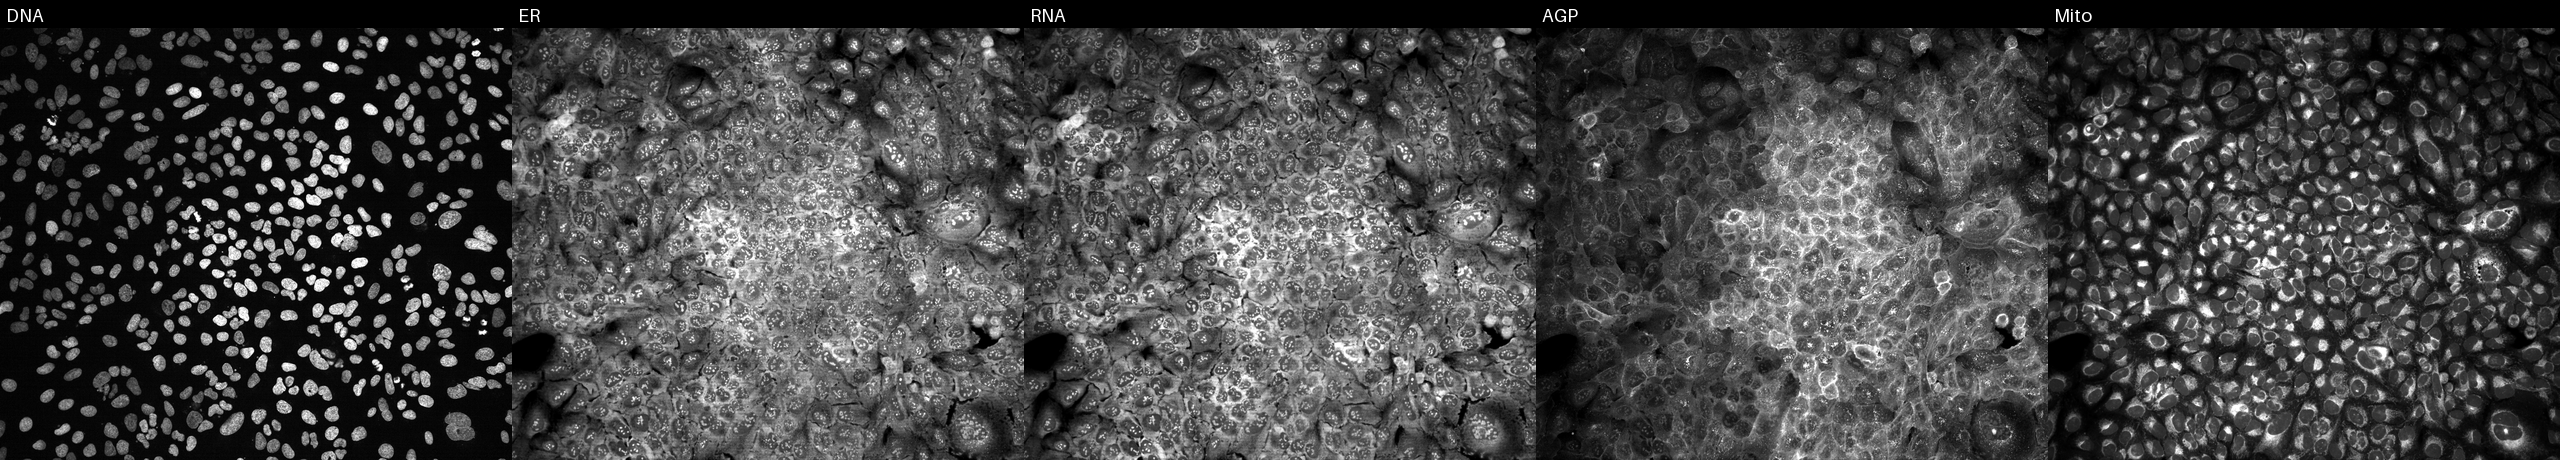
Five-channel Cell Painting image of U2OS cells CRISPR-edited to disrupt MMP19. From left to right: Hoechst 33342, concanavalin A, SYTO 14, phalloidin and WGA, MitoTracker. Source 13, plate CP-CC9-R6-19, well M17.